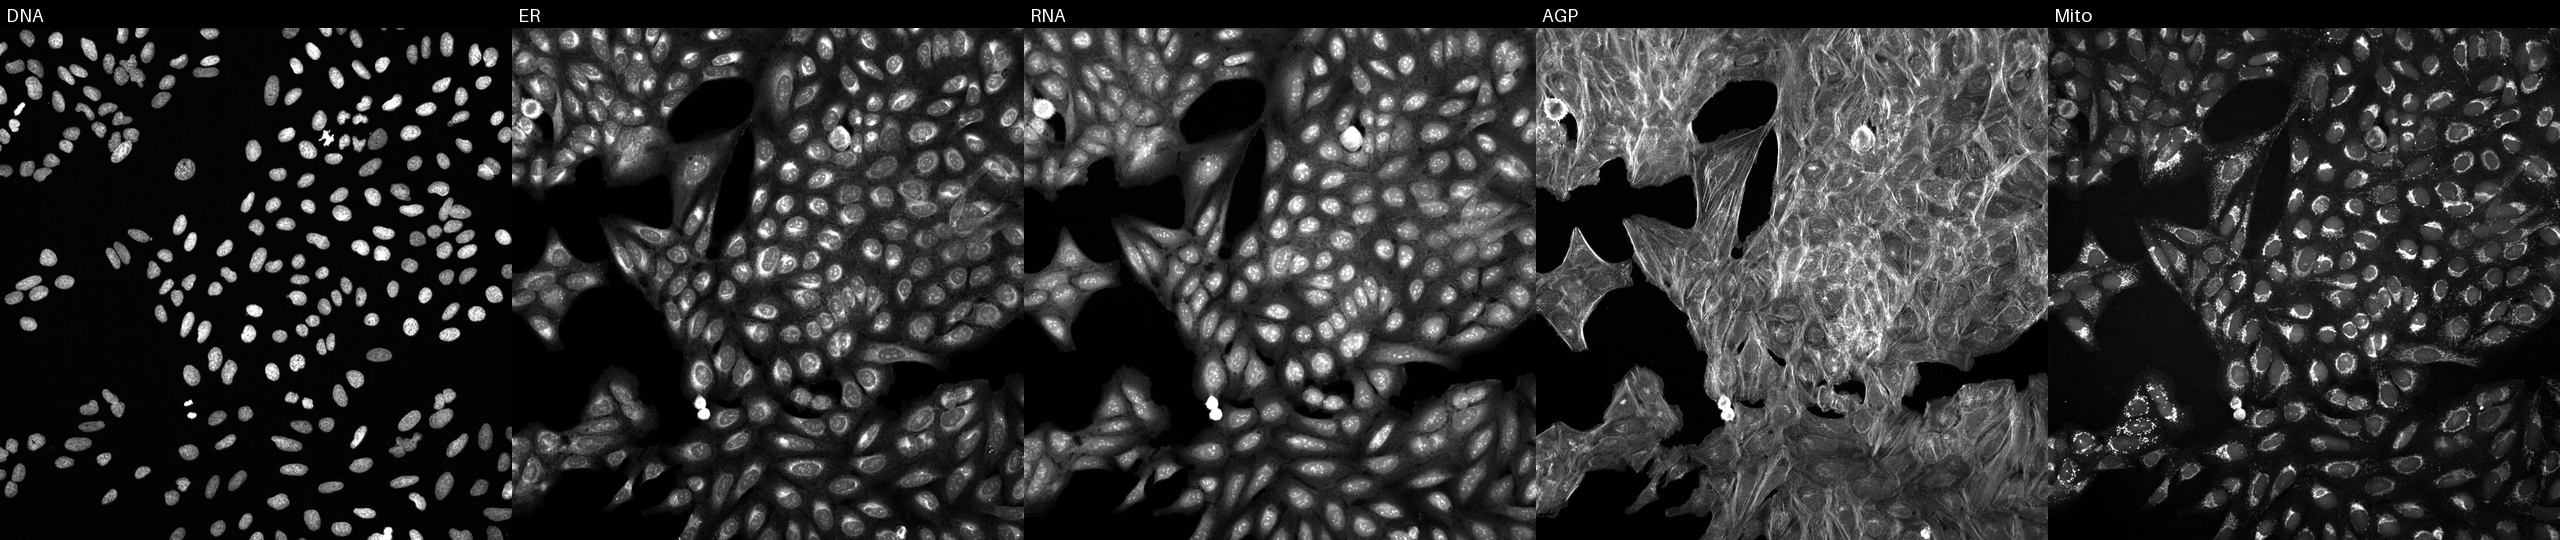
Five-channel Cell Painting image of U2OS cells perturbed with a small-molecule compound (InChIKey QVXGGAMGPQEQLZ-UHFFFAOYSA-N). The five panels, left to right, show Hoechst 33342, concanavalin A, SYTO 14, phalloidin and WGA, MitoTracker.